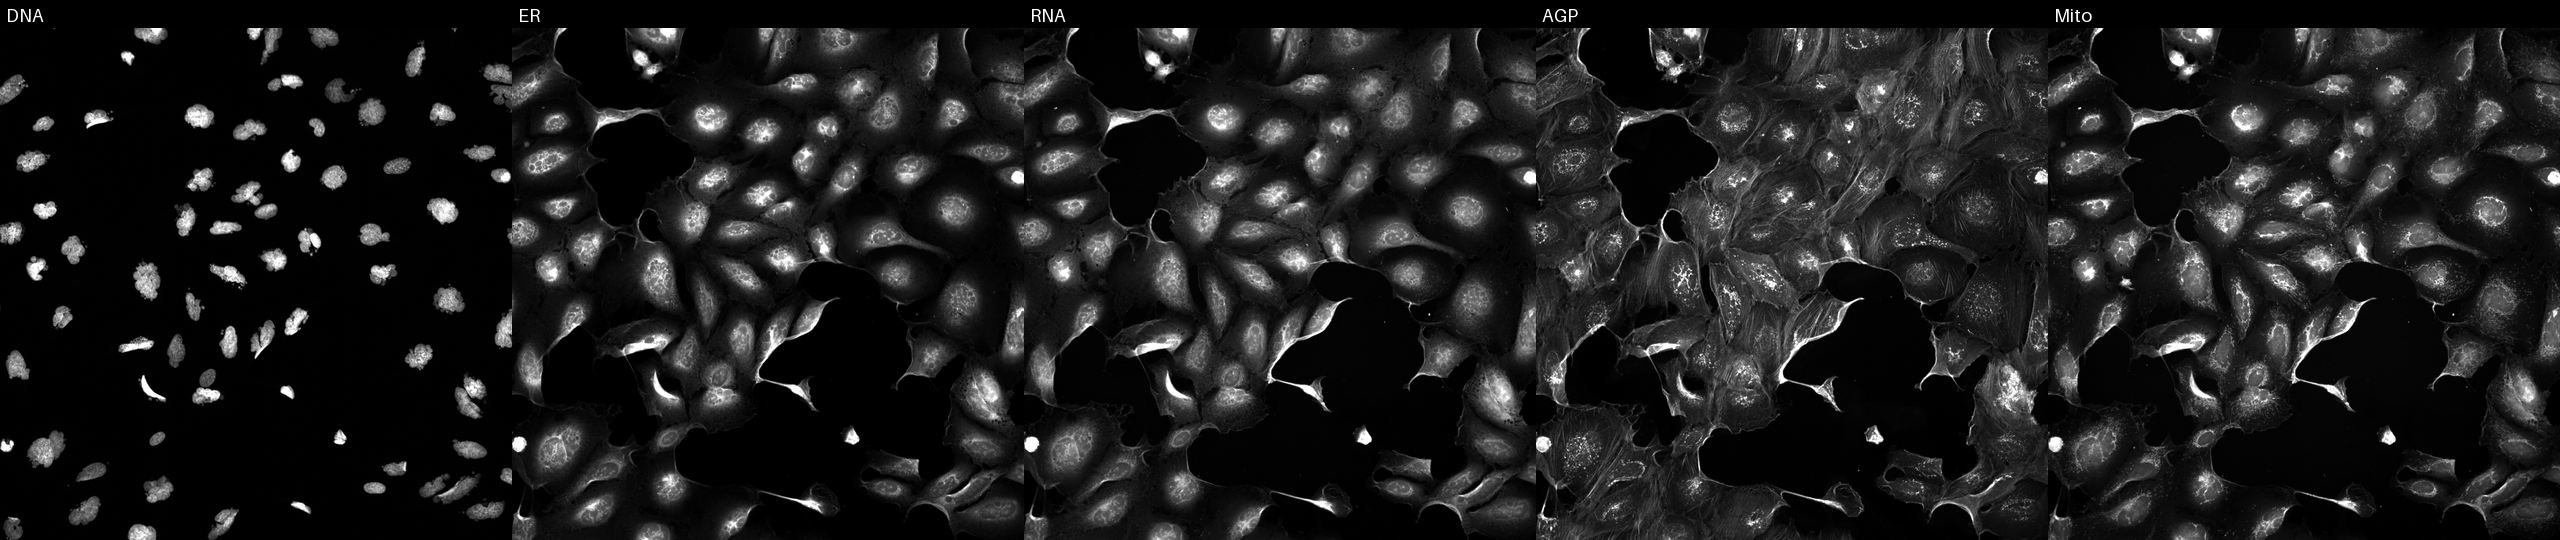
This image strip shows the five Cell Painting channels for a single field of U2OS cells treated with AMG900 (positive-control compound). Panels show, left to right, DNA, ER, RNA, AGP, and Mito.